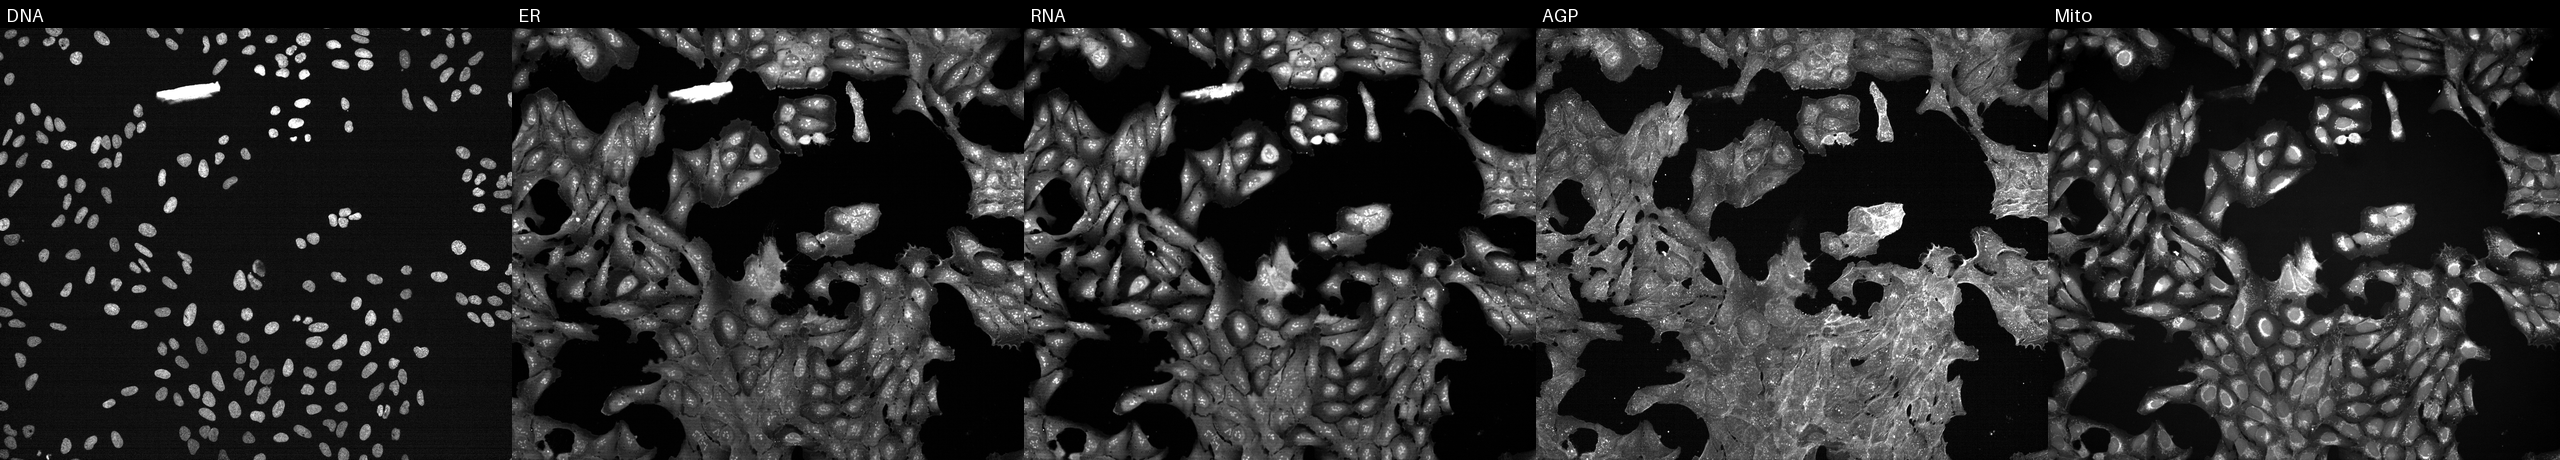
This image strip shows the five Cell Painting channels for a single field of U2OS cells perturbed with a small-molecule compound (InChIKey RIKMMFOAQPJVMX-UHFFFAOYSA-N) (JUMP id JCP2022_078588). From left to right: DNA, ER, RNA, AGP, and Mito. Source 7, plate CP2-SC1-25, well O06.